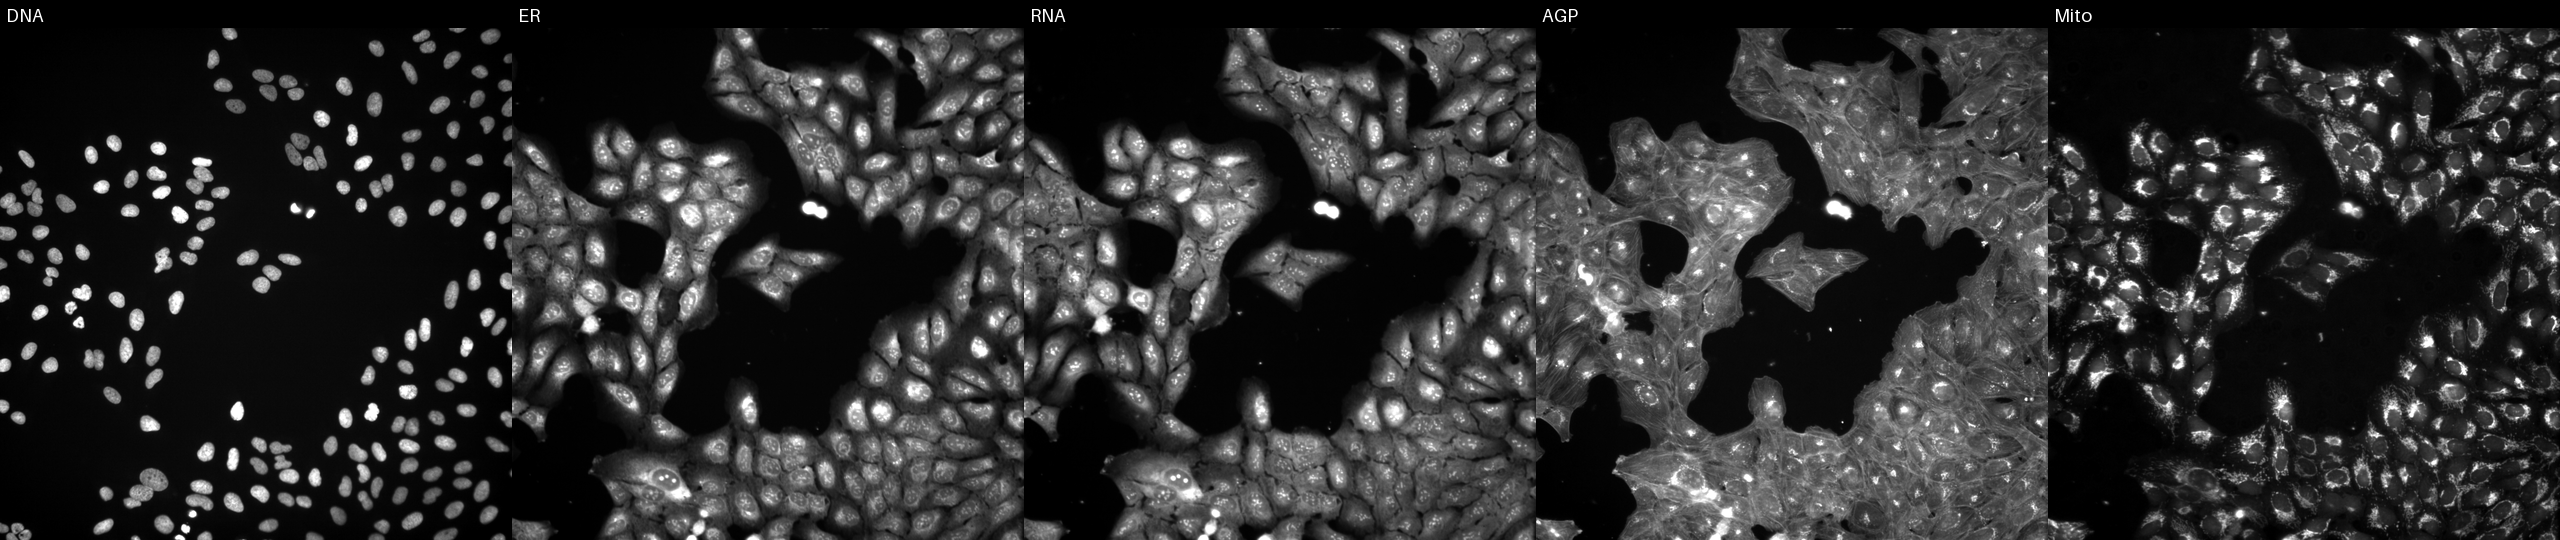
High-content fluorescence microscopy (Cell Painting). Cell line: U2OS. Perturbation: untreated (empty-well control). The five panels, left to right, show DNA (nuclei); ER (endoplasmic reticulum); RNA (nucleoli and cytoplasmic RNA); AGP (actin cytoskeleton, Golgi, and plasma membrane); Mito (mitochondria). Source 3, plate BR5867b3, well D09.